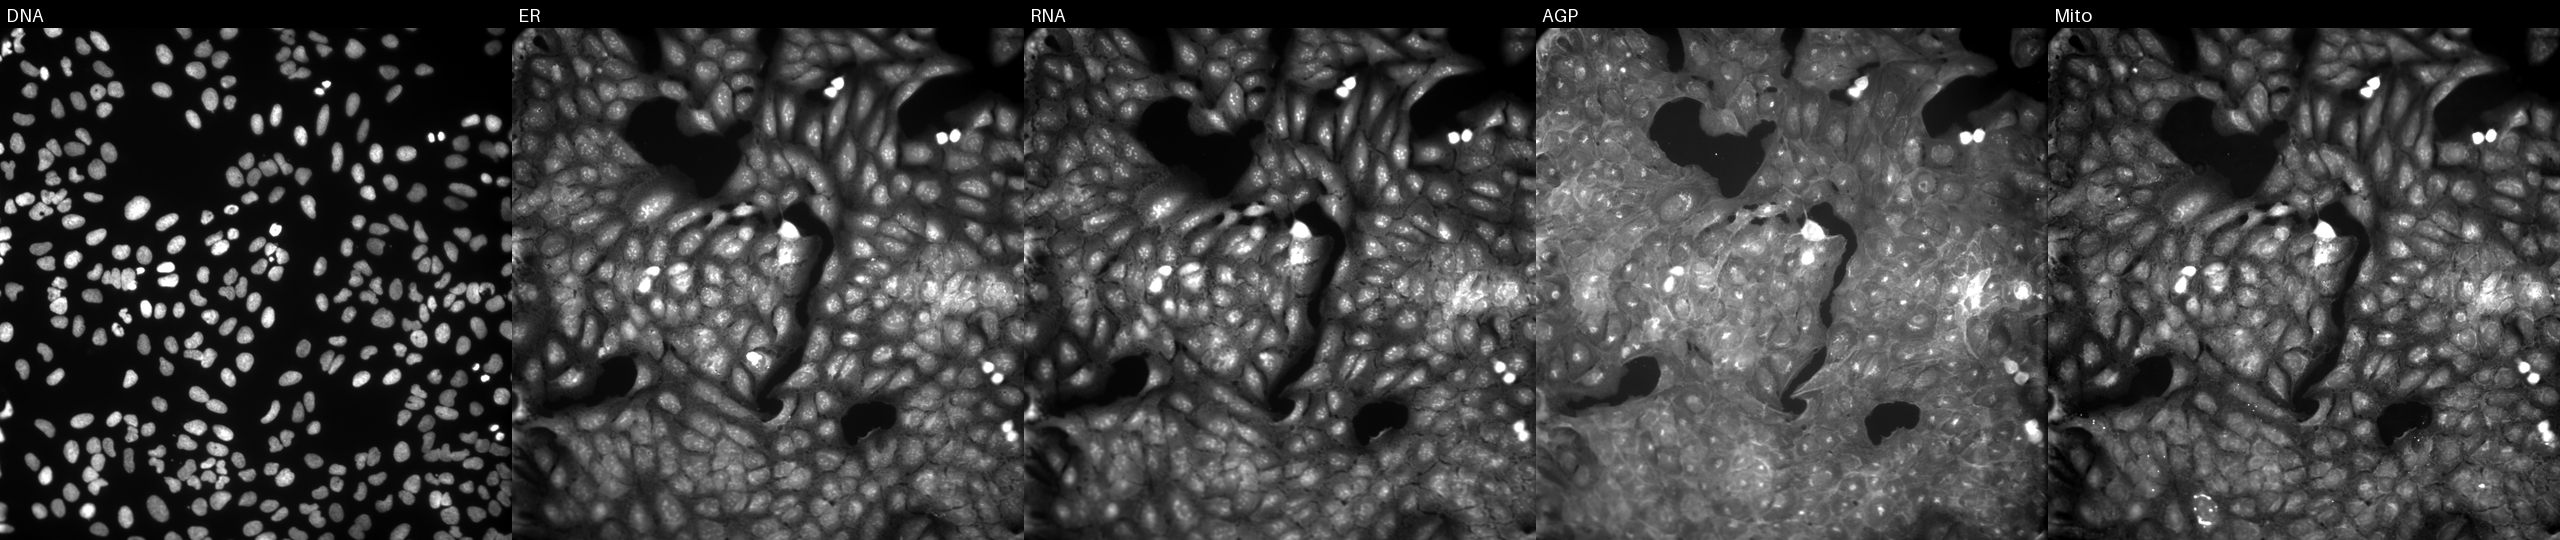
Five-channel Cell Painting image of U2OS cells treated with a small-molecule compound (InChIKey CKGXHHLGYUQVEN-UHFFFAOYSA-N) (JUMP id JCP2022_011676). Panels show, left to right, Hoechst 33342, concanavalin A, SYTO 14, phalloidin and WGA, MitoTracker. Source 9, plate GR00003382, well AE10.